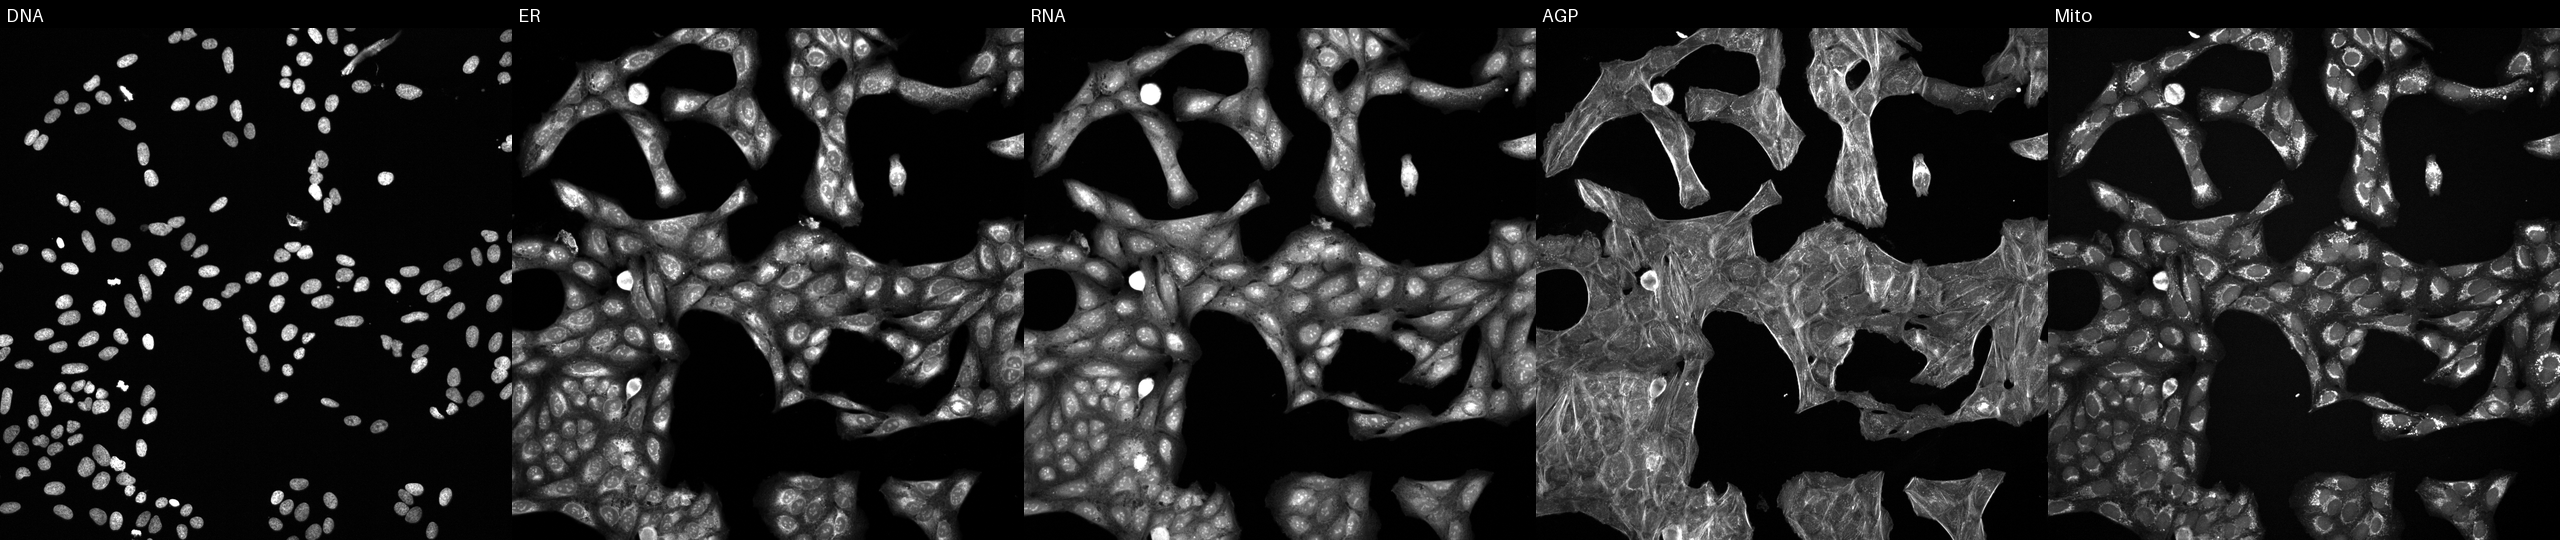
This image strip shows the five Cell Painting channels for a single field of U2OS cells treated with a small-molecule compound (InChIKey KUUJEXLRLIPQQJ-UHFFFAOYSA-N) (JUMP id JCP2022_047143). Panels show, left to right, Hoechst 33342, concanavalin A, SYTO 14, phalloidin and WGA, MitoTracker. Source 6, plate 110000294901, well K04.